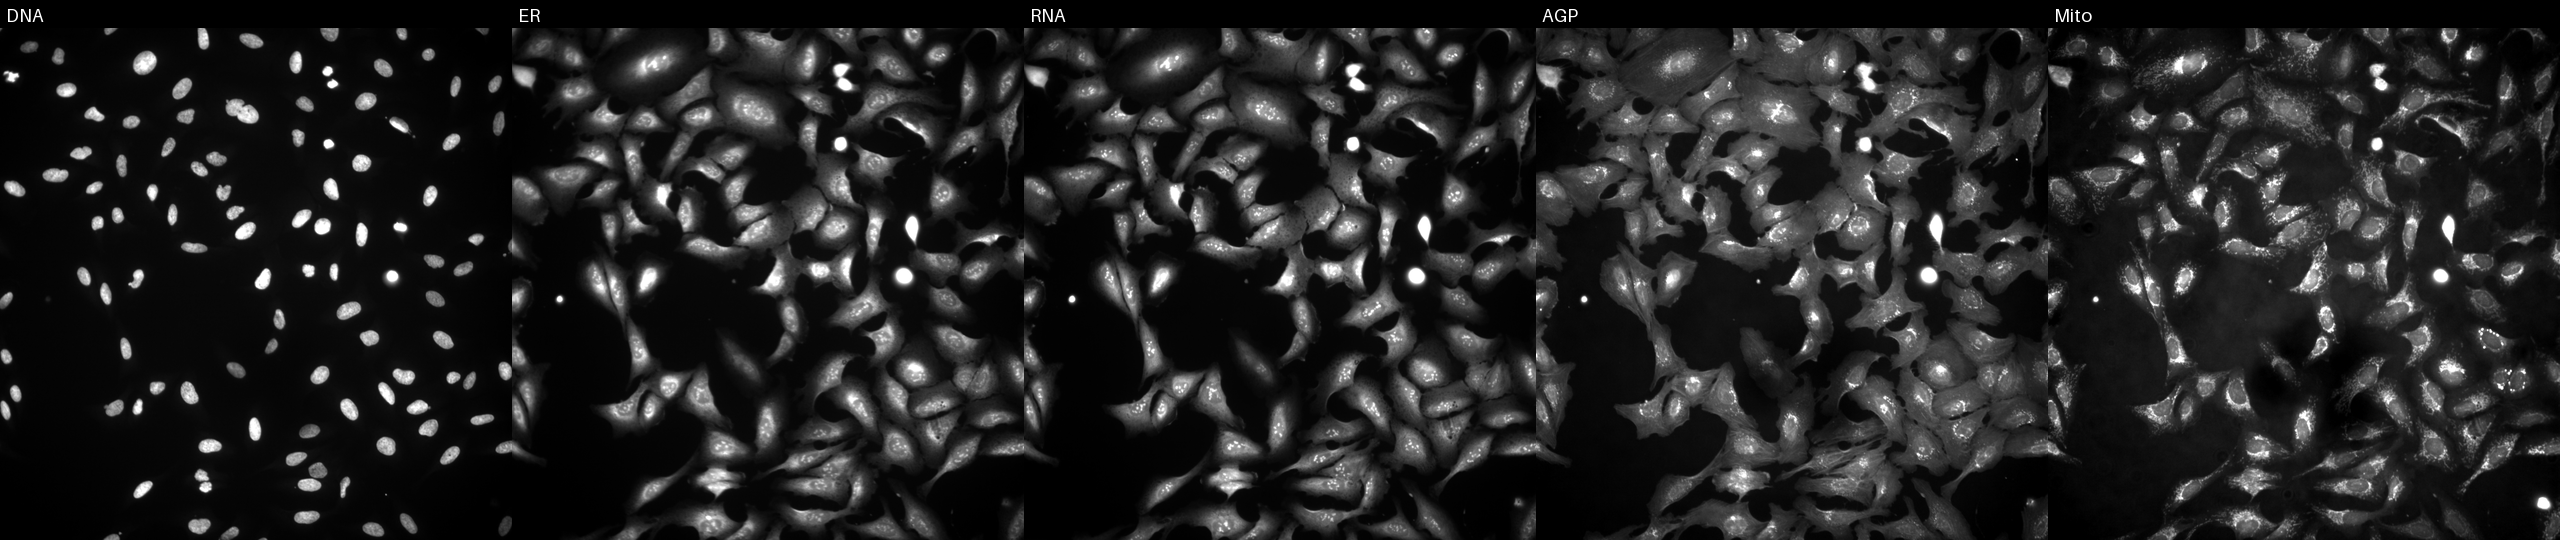
High-content fluorescence microscopy (Cell Painting). Cell line: U2OS. Perturbation: with RUSC1-AS1 overexpressed (ORF) (JUMP id JCP2022_912613). Panels show, left to right, DNA (nuclei); ER (endoplasmic reticulum); RNA (nucleoli and cytoplasmic RNA); AGP (actin cytoskeleton, Golgi, and plasma membrane); Mito (mitochondria).